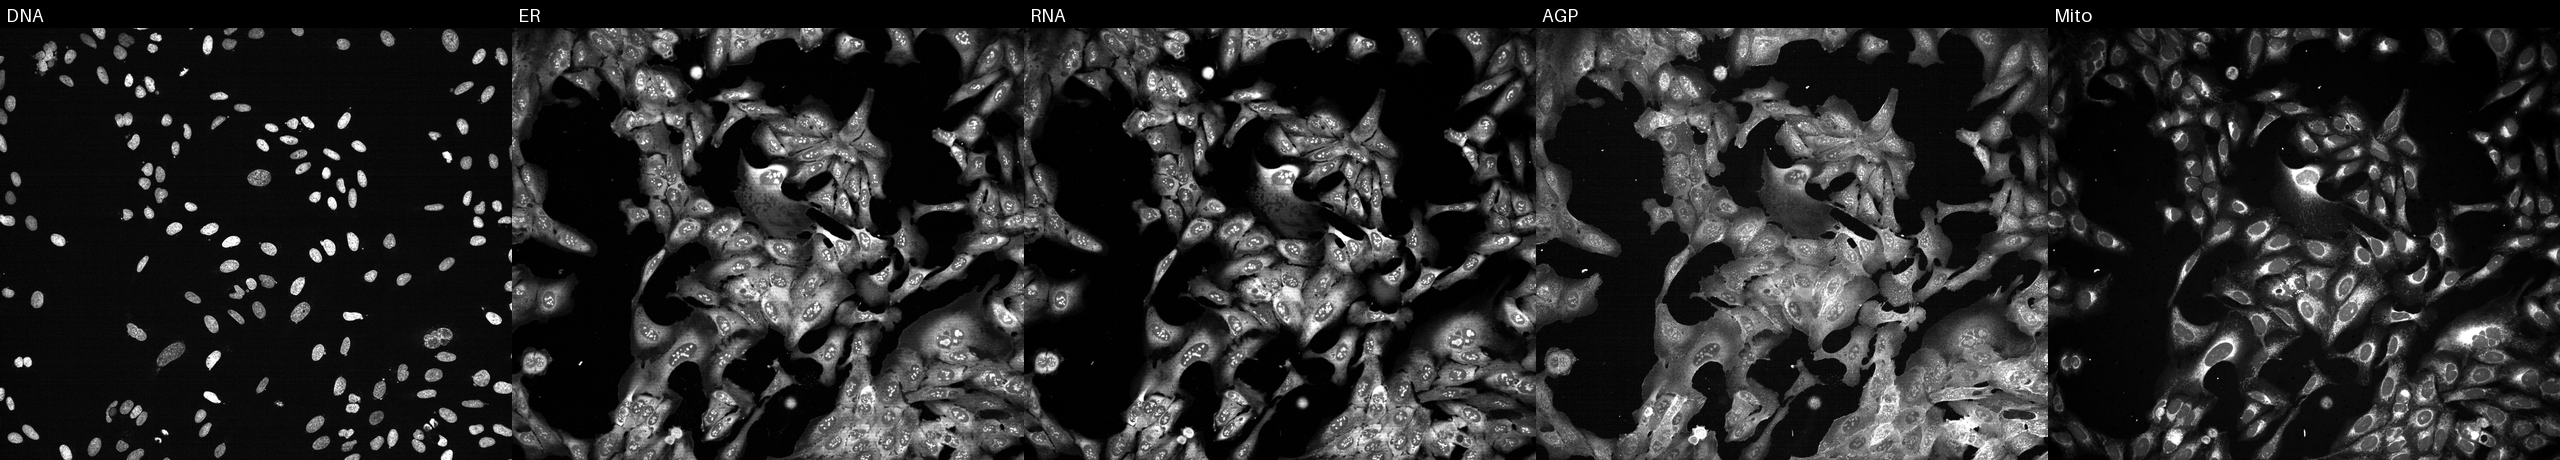
High-content fluorescence microscopy (Cell Painting). Cell line: U2OS. Perturbation: CRISPR-edited to disrupt RAPGEF5. Channels (left→right): DNA (nuclei); ER (endoplasmic reticulum); RNA (nucleoli and cytoplasmic RNA); AGP (actin cytoskeleton, Golgi, and plasma membrane); Mito (mitochondria).